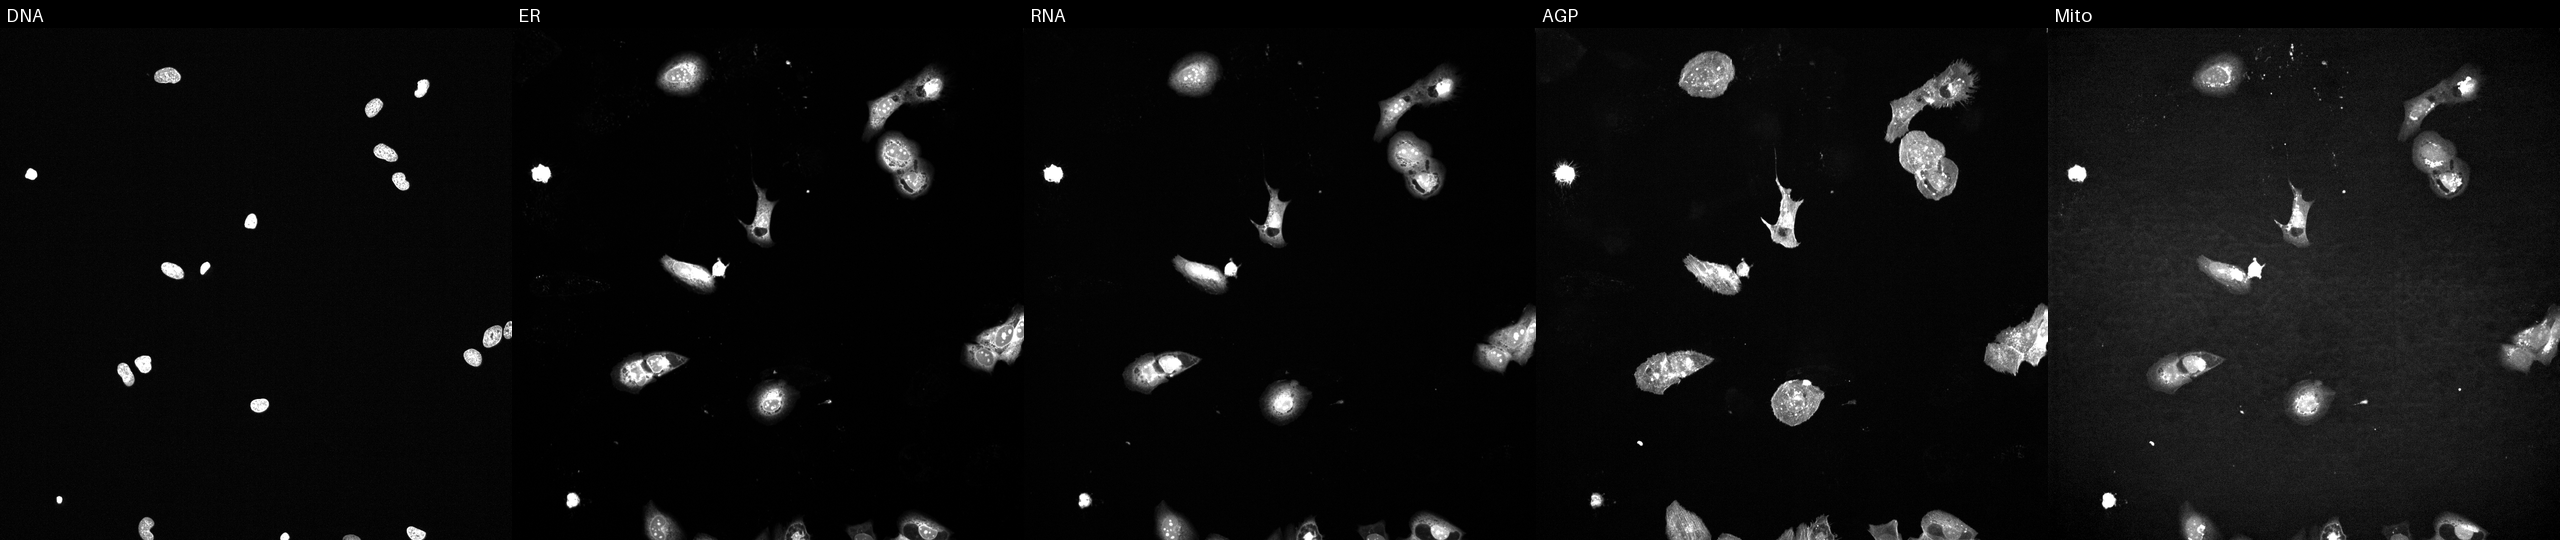
JUMP Cell Painting — TARGET2 plate. U2OS cells exposed to a small-molecule compound (InChIKey MNYJJHBAEYKXEG-UHFFFAOYSA-N). Panels show, left to right, DNA, ER, RNA, AGP, and Mito.